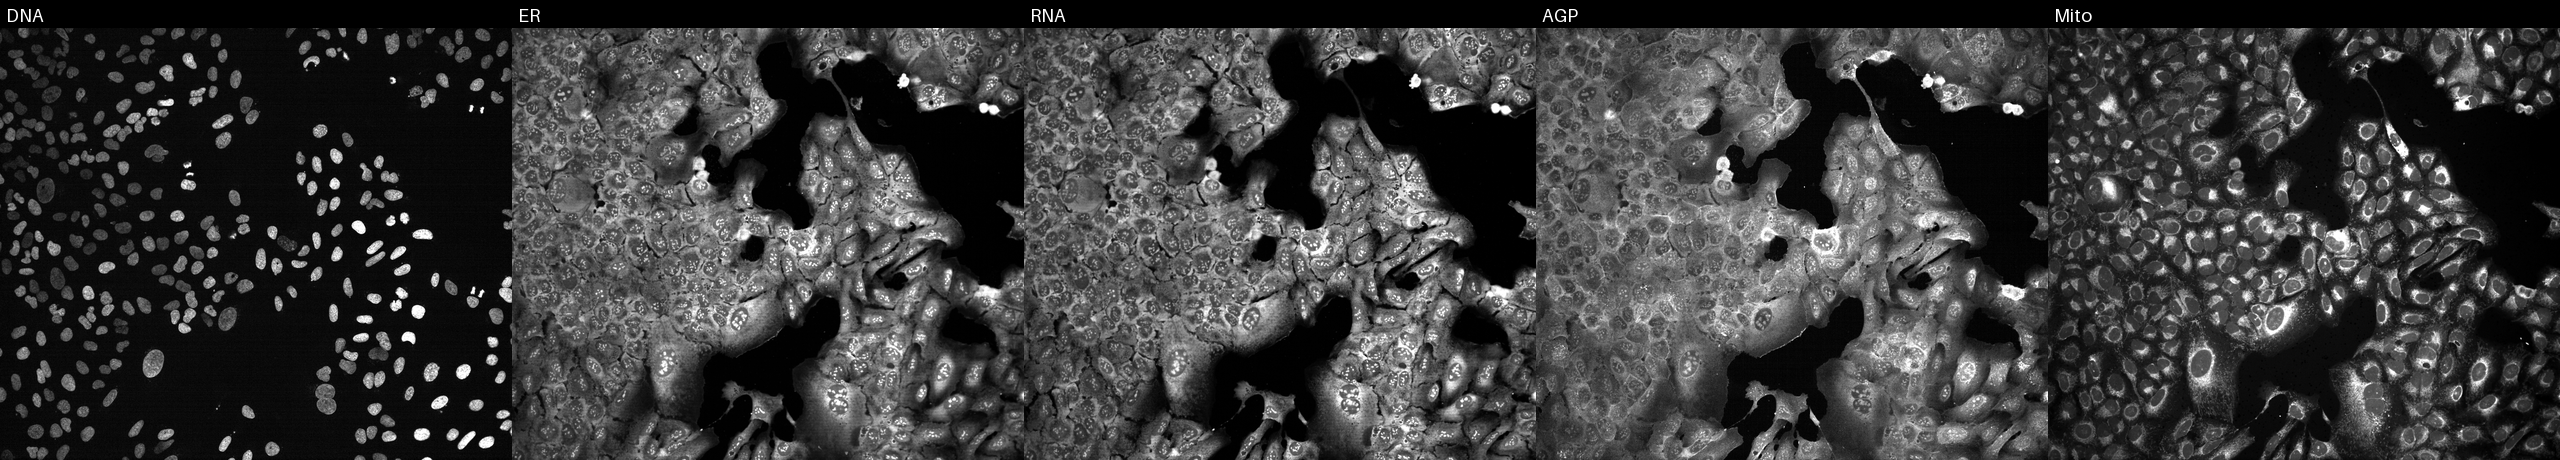
High-content fluorescence microscopy (Cell Painting). Cell line: U2OS. Perturbation: following CRISPR knockout of NANP (JUMP id JCP2022_804430). The five panels, left to right, show DNA, ER, RNA, AGP, and Mito.